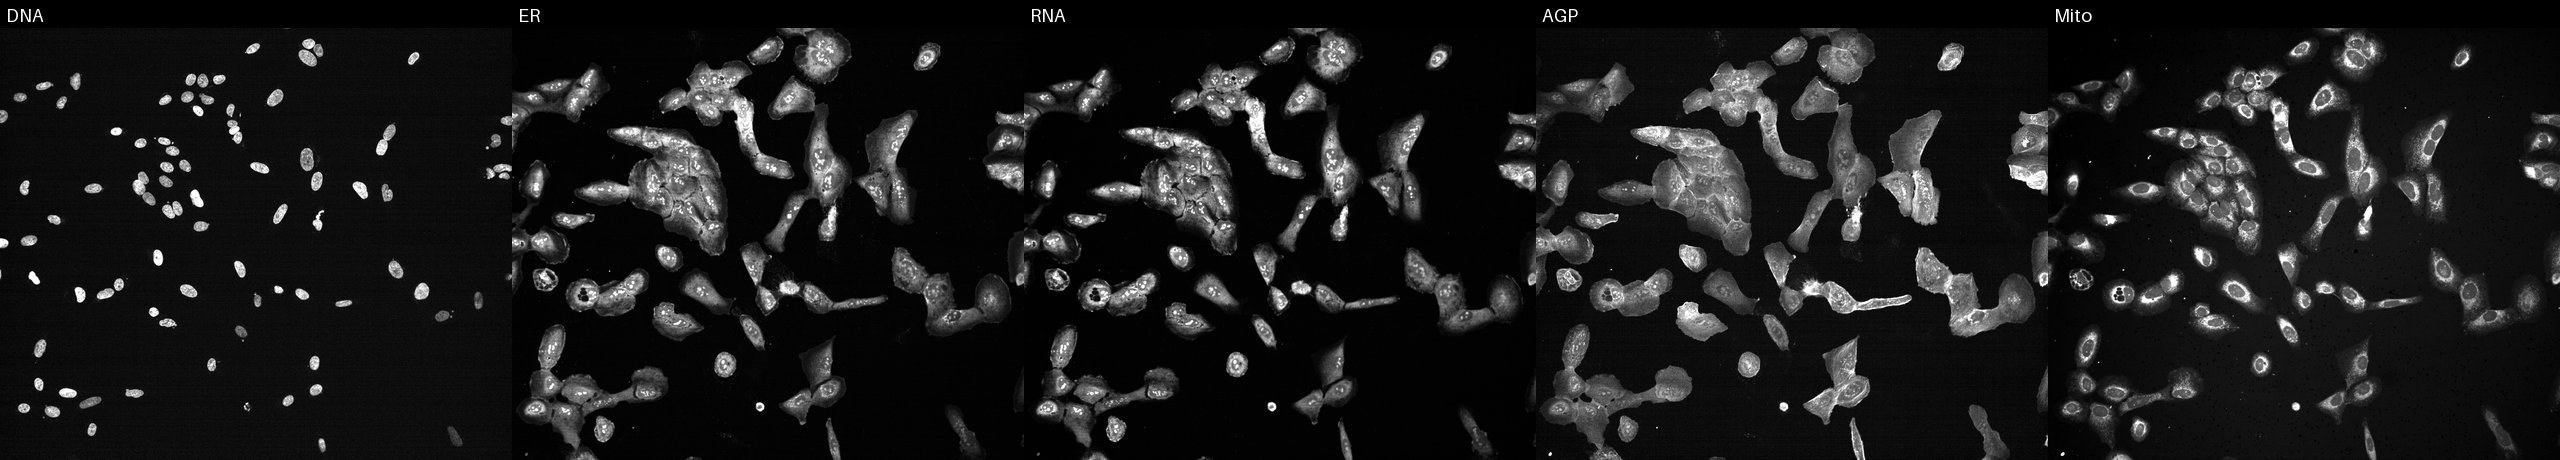
U2OS cells, Cell Painting assay, CRISPR-edited to disrupt MAT2A. Panels show, left to right, DNA, ER, RNA, AGP, and Mito. Each panel is percentile-stretched 16-bit fluorescence.